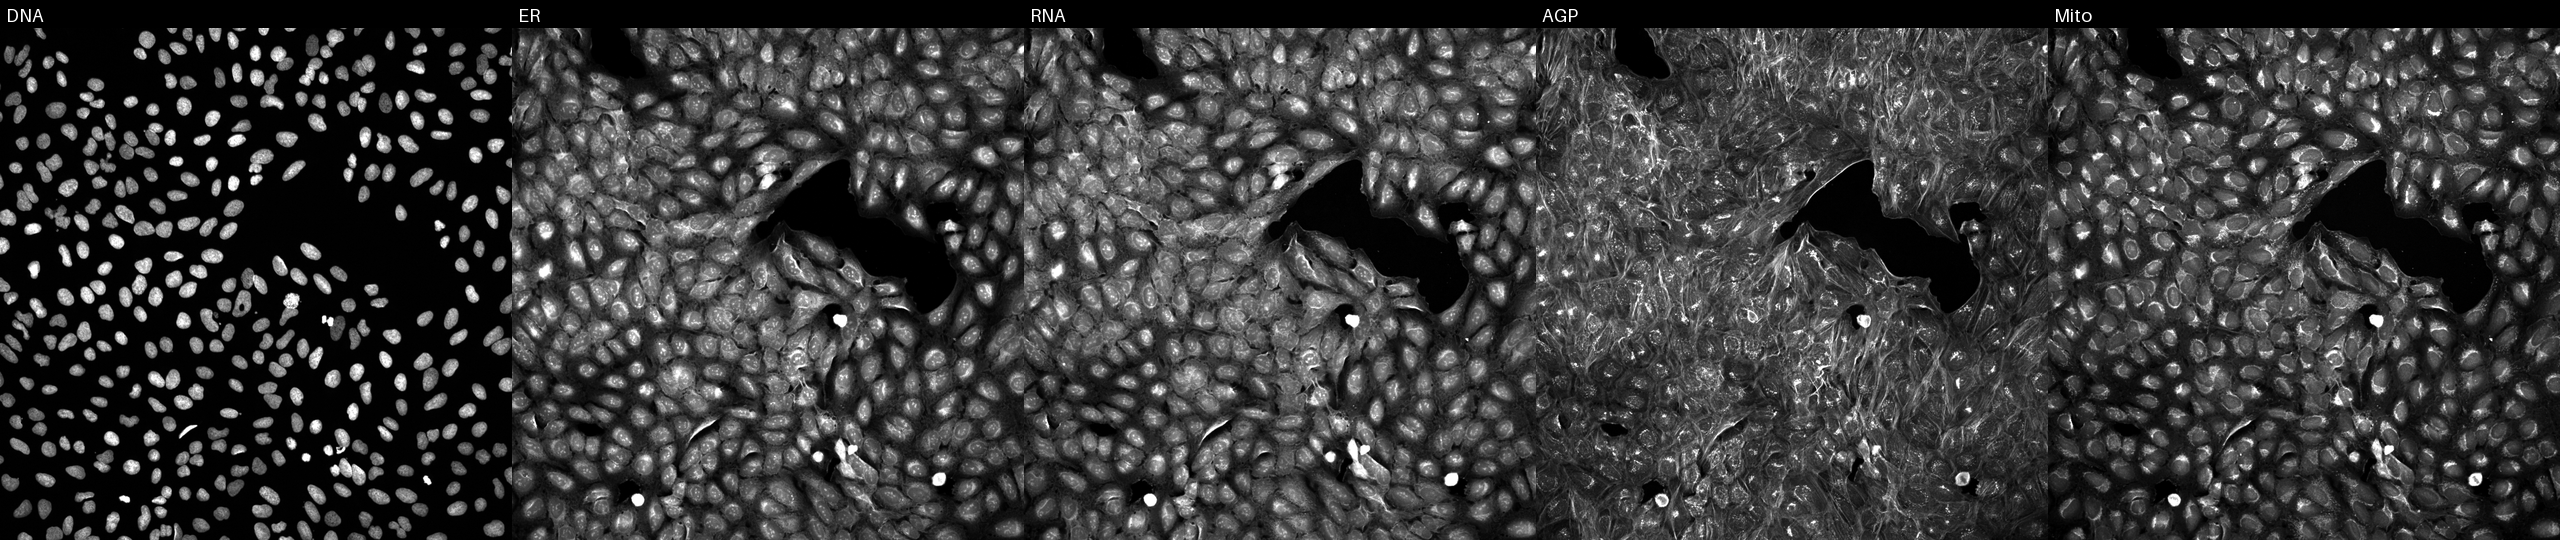
From left to right: DNA (nuclei); ER (endoplasmic reticulum); RNA (nucleoli and cytoplasmic RNA); AGP (actin cytoskeleton, Golgi, and plasma membrane); Mito (mitochondria). U2OS osteosarcoma cells perturbed with a small-molecule compound (InChIKey QVDWQDUGORHECT-UHFFFAOYSA-N). Cell Painting assay, JUMP-CP dataset.